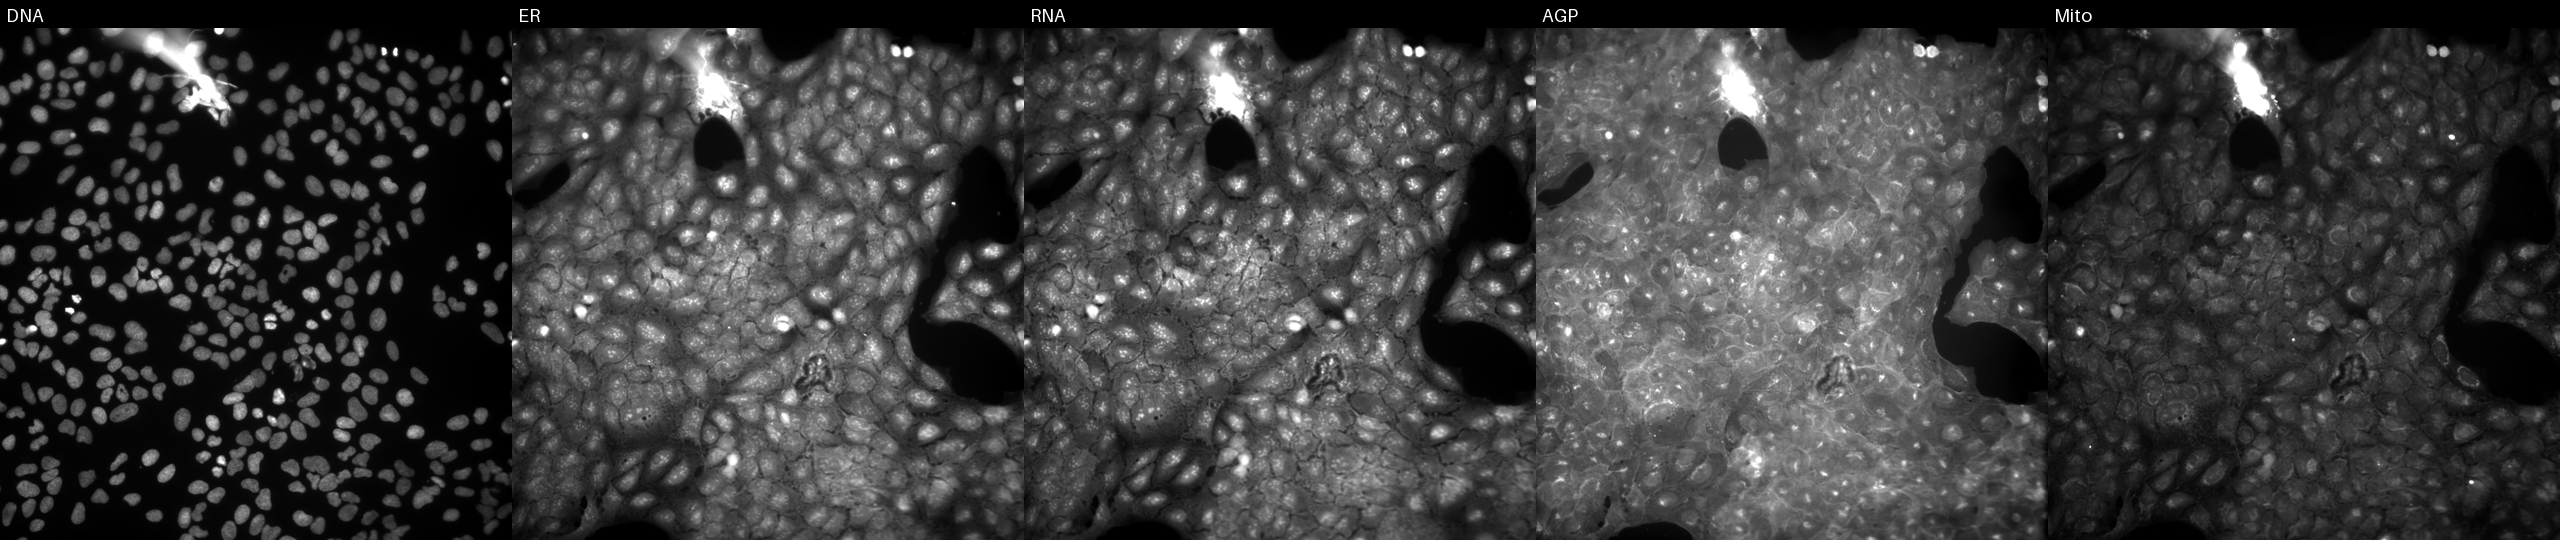
From left to right: Hoechst 33342, concanavalin A, SYTO 14, phalloidin and WGA, MitoTracker. U2OS osteosarcoma cells exposed to a small-molecule compound (JUMP id JCP2022_027592). Cell Painting assay, JUMP-CP dataset.